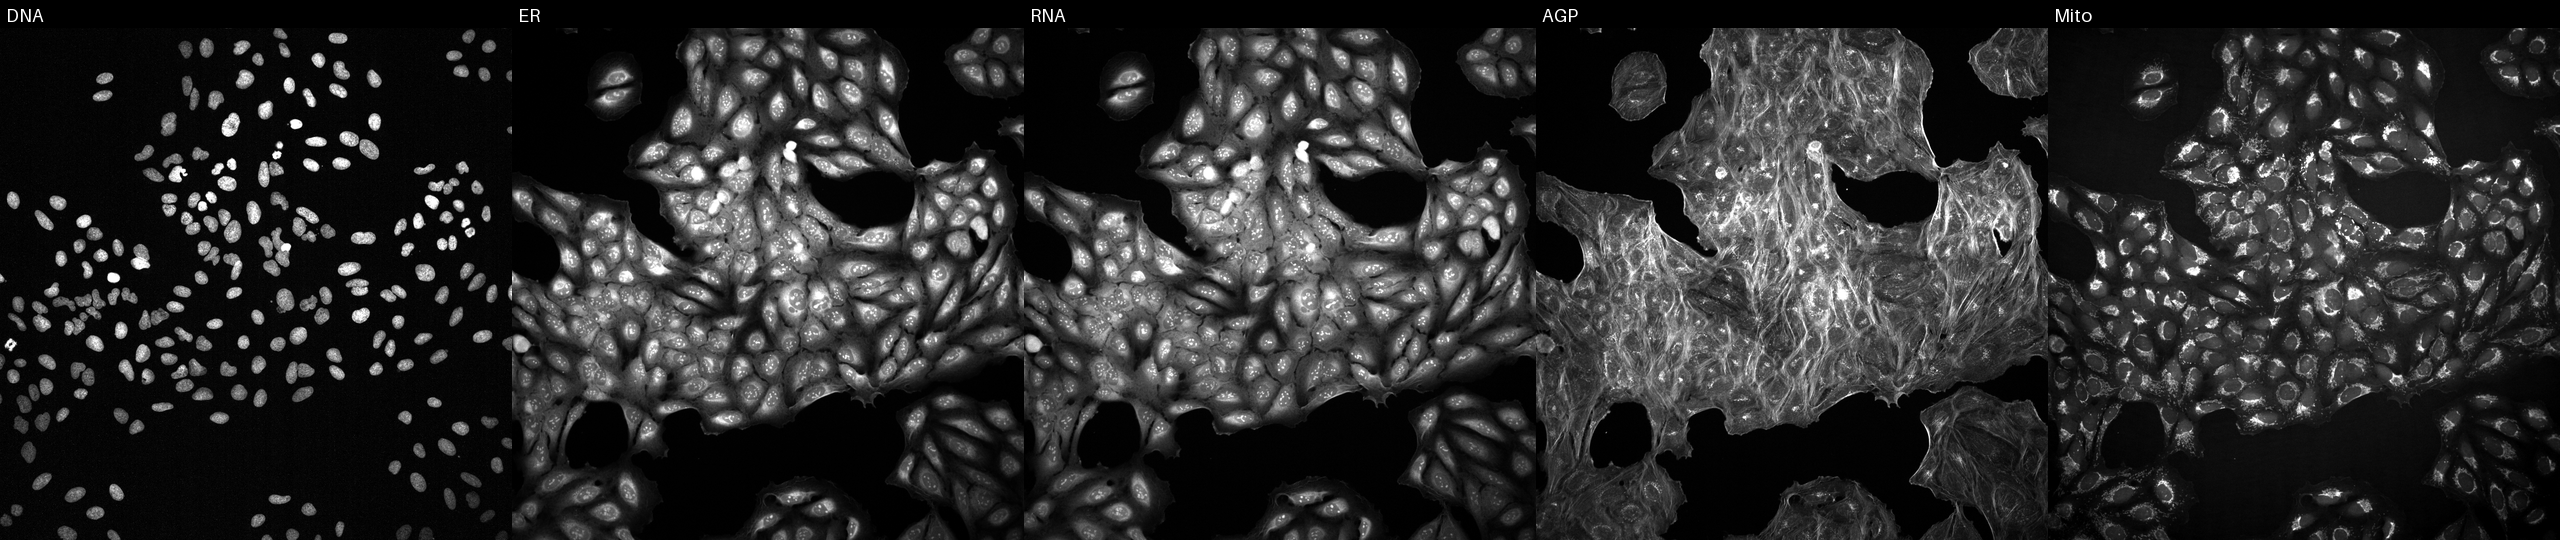
This image strip shows the five Cell Painting channels for a single field of U2OS cells exposed to a small-molecule compound (InChIKey NMKJFZCBCIUYHI-UHFFFAOYSA-N). Channels (left→right): DNA (nuclei); ER (endoplasmic reticulum); RNA (nucleoli and cytoplasmic RNA); AGP (actin cytoskeleton, Golgi, and plasma membrane); Mito (mitochondria).